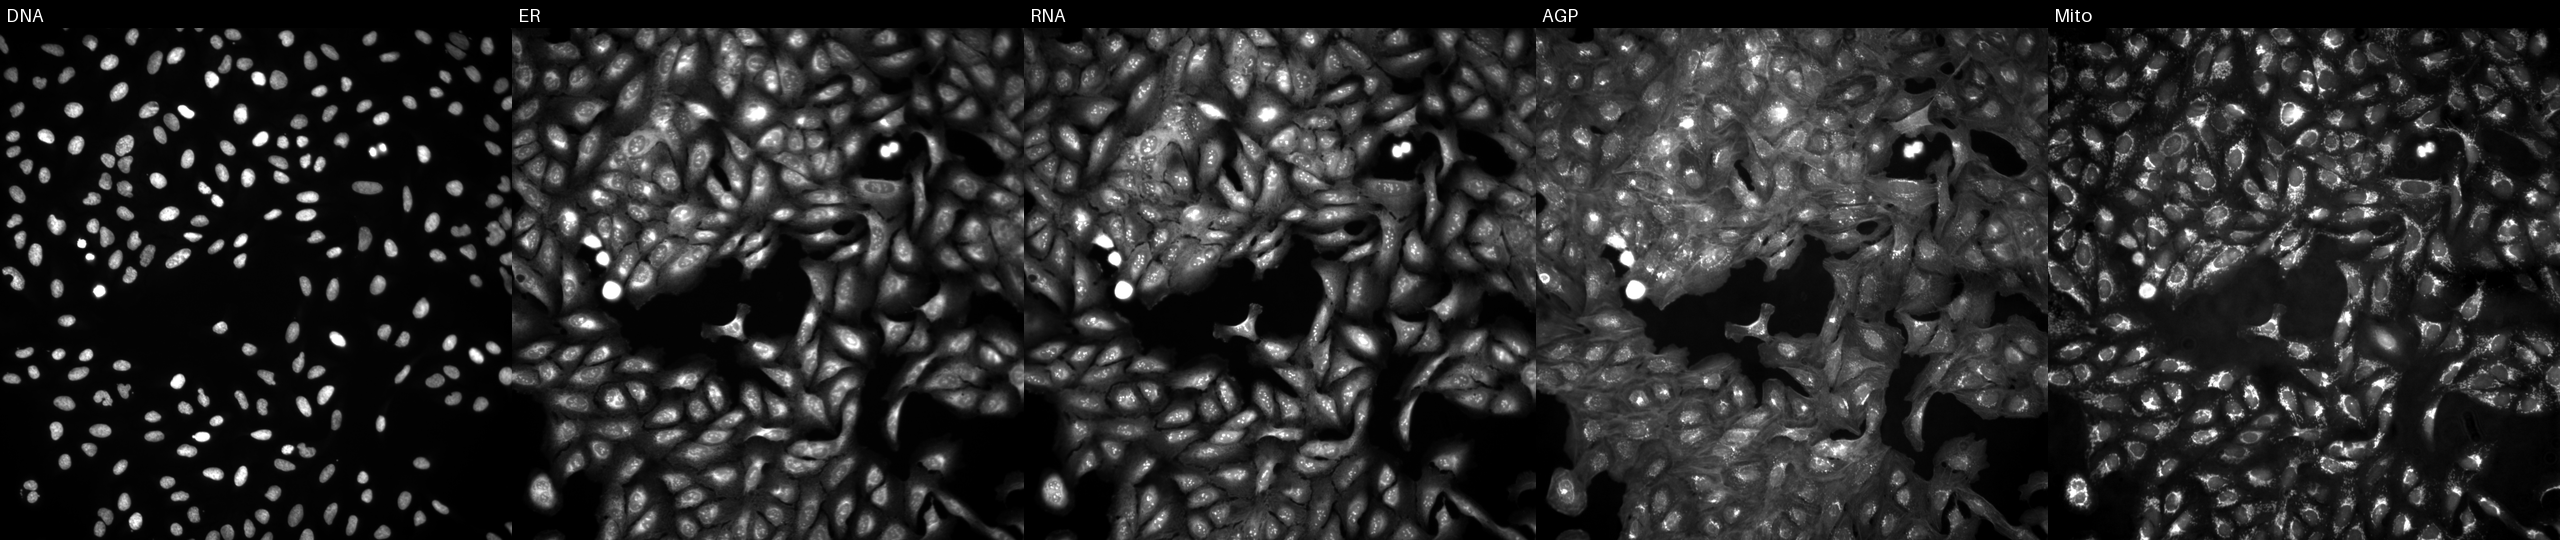
Panels show, left to right, DNA (nuclei); ER (endoplasmic reticulum); RNA (nucleoli and cytoplasmic RNA); AGP (actin cytoskeleton, Golgi, and plasma membrane); Mito (mitochondria). U2OS osteosarcoma cells untreated (empty-well control). Cell Painting assay, JUMP-CP dataset.